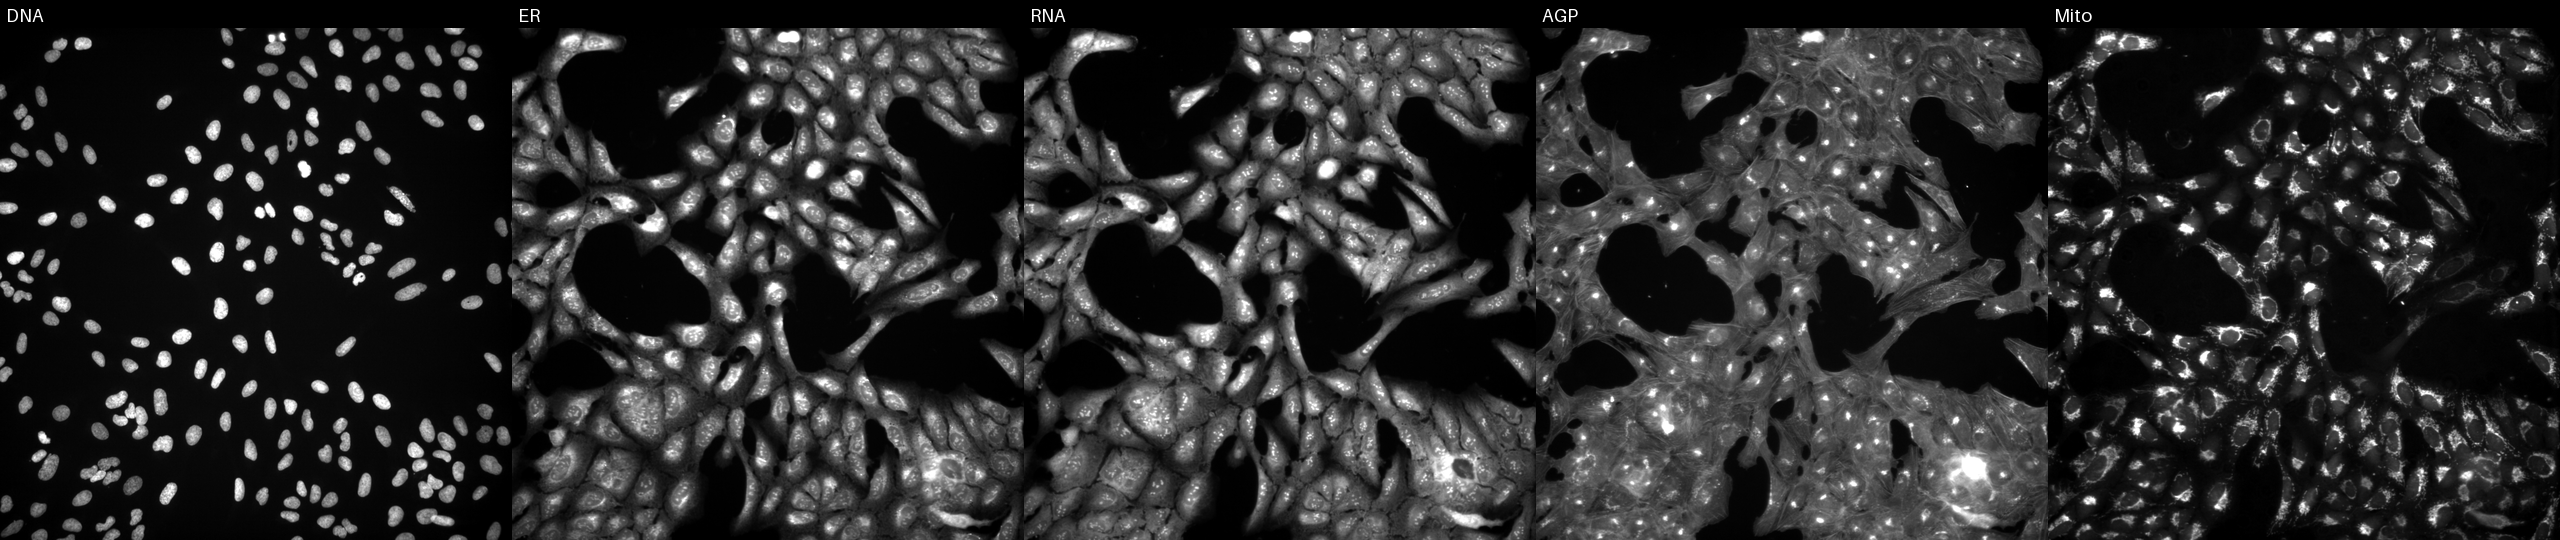
Five-channel Cell Painting image of U2OS cells treated with a small-molecule compound (InChIKey TWIPXNMHRXUDRK-UHFFFAOYSA-N). Panels show, left to right, Hoechst 33342, concanavalin A, SYTO 14, phalloidin and WGA, MitoTracker.